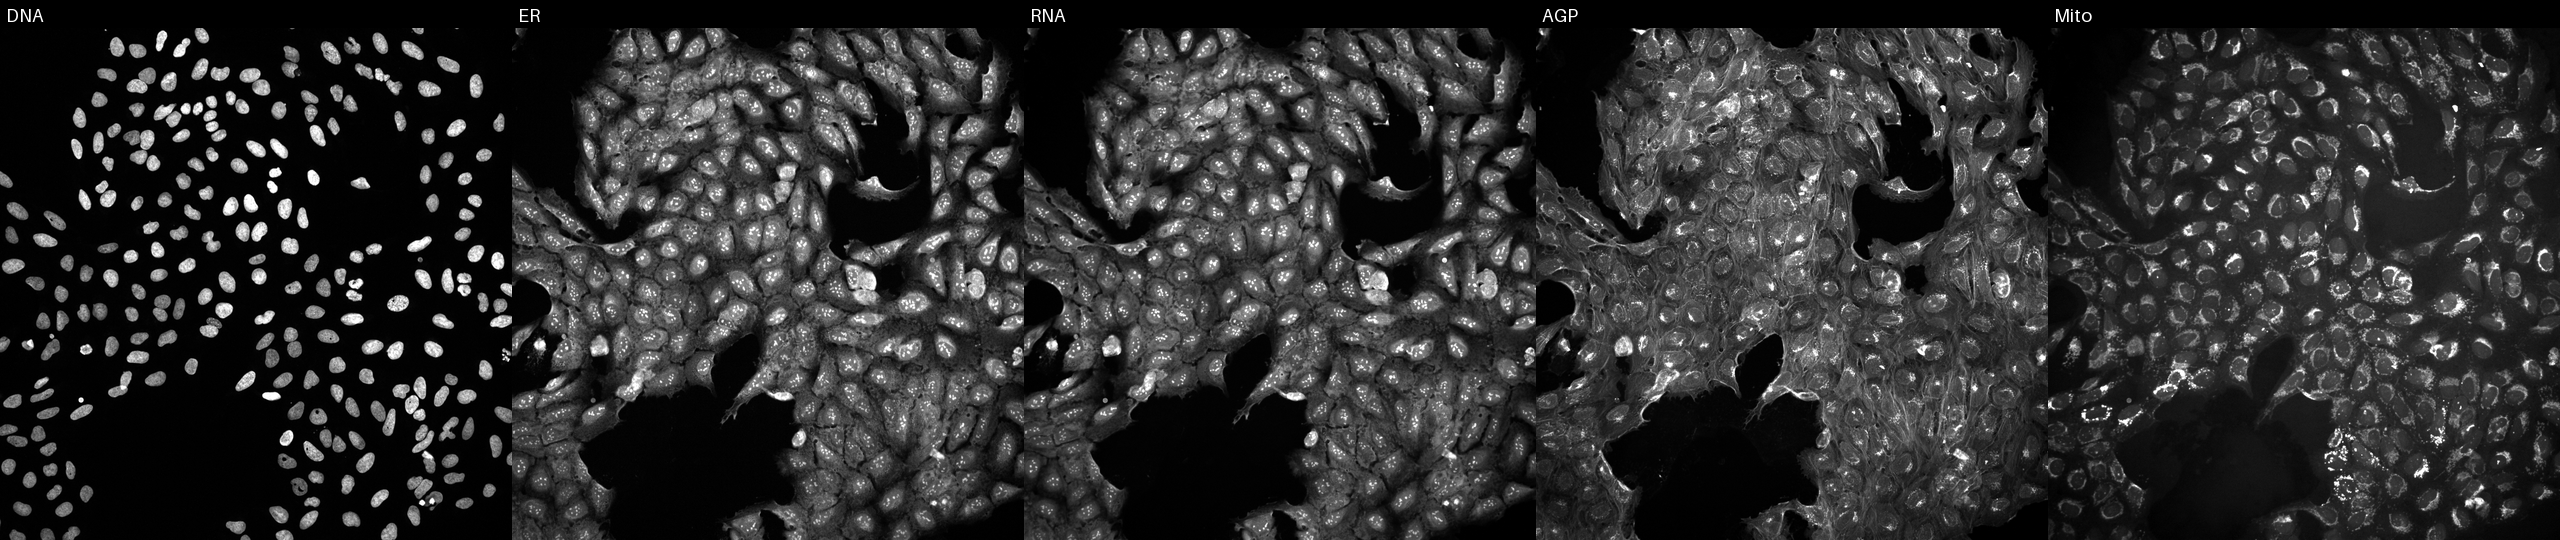
Five-channel Cell Painting image of U2OS cells in an empty control well (no perturbation). From left to right: DNA (nuclei); ER (endoplasmic reticulum); RNA (nucleoli and cytoplasmic RNA); AGP (actin cytoskeleton, Golgi, and plasma membrane); Mito (mitochondria). Source 10, plate Dest210531-152149, well N04.